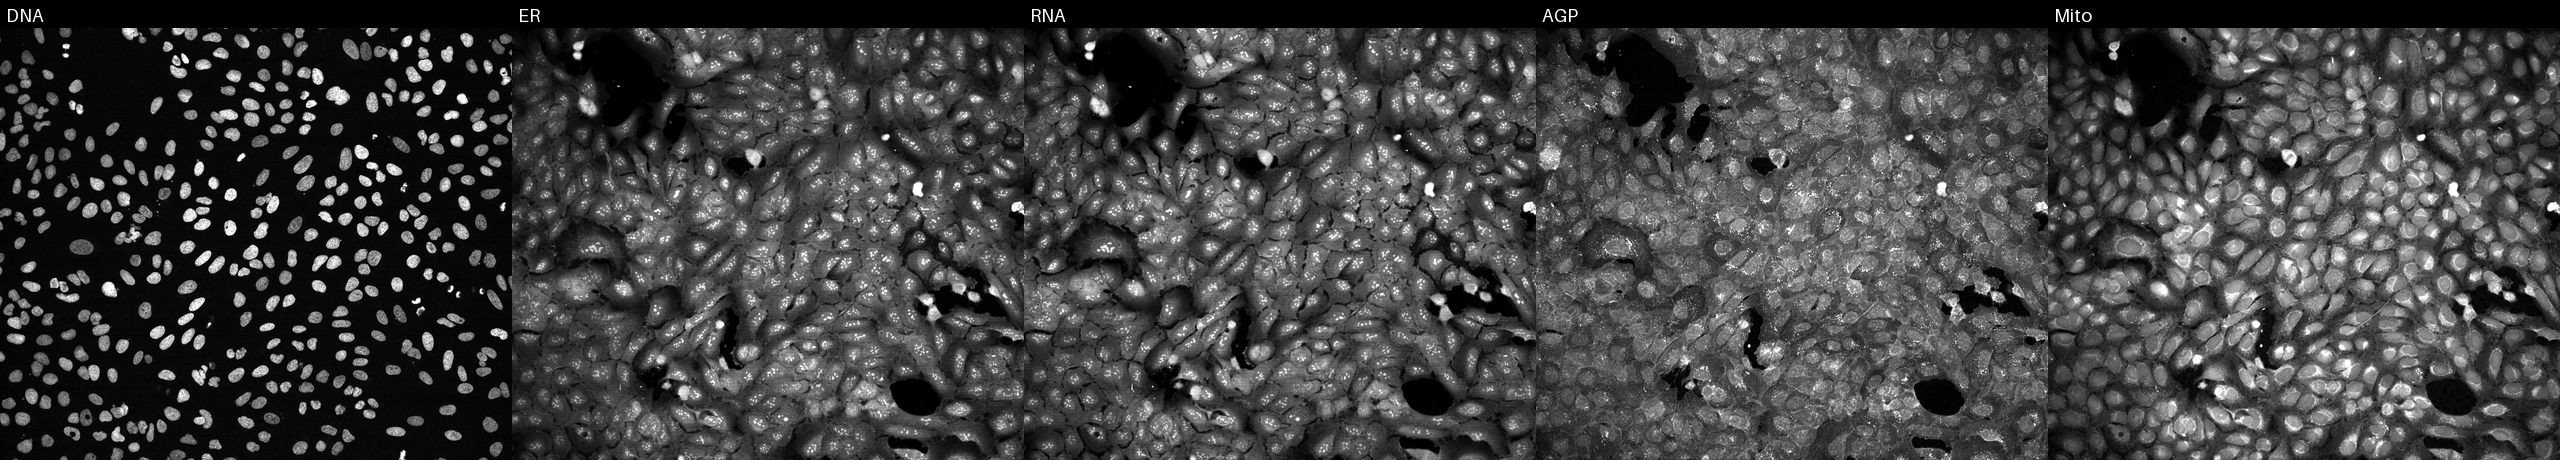
JUMP Cell Painting — CRISPR plate. U2OS cells following CRISPR knockout of GJC1 (JUMP id JCP2022_802704). From left to right: DNA, ER, RNA, AGP, and Mito. Source 13, plate CP-CC9-R1-02, well F10.